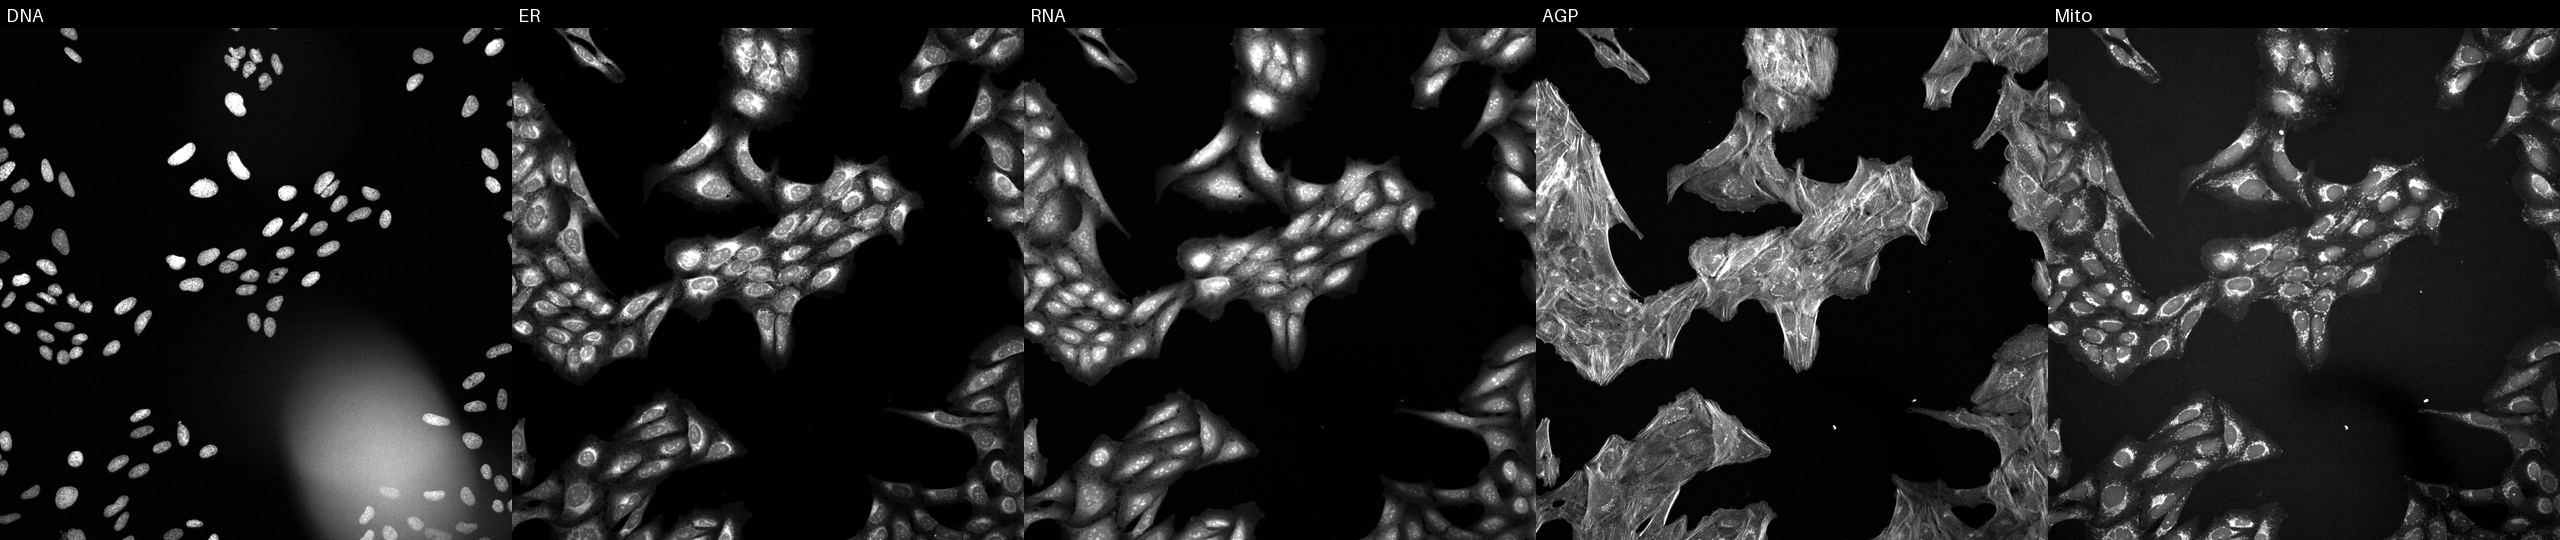
Five-channel Cell Painting image of U2OS cells treated with a small-molecule compound (InChIKey FNHKPVJBJVTLMP-UHFFFAOYSA-N) (JUMP id JCP2022_021751). Panels show, left to right, Hoechst 33342, concanavalin A, SYTO 14, phalloidin and WGA, MitoTracker. Source 6, plate 110000293081, well M01.